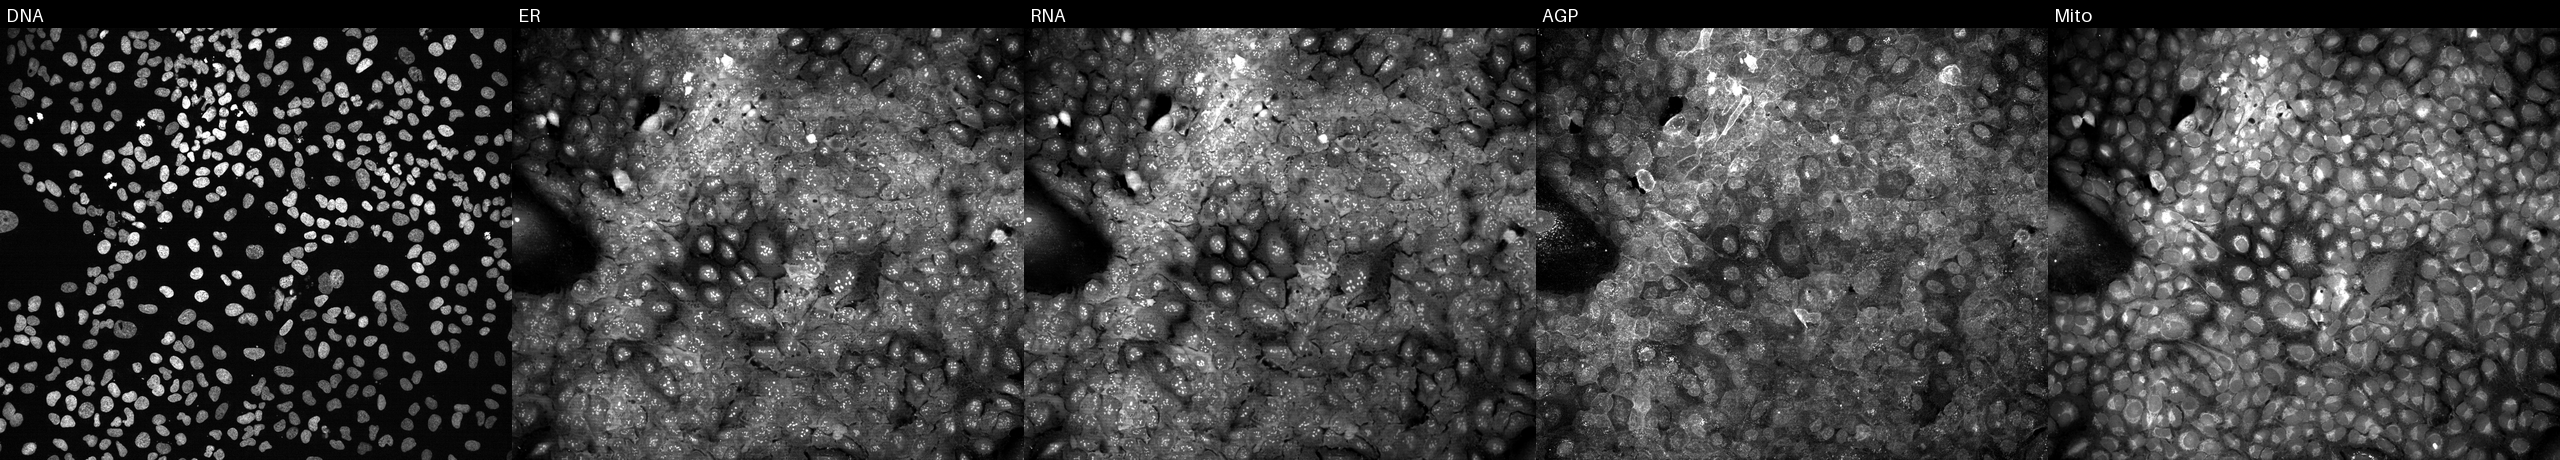
U2OS cells, Cell Painting assay, following CRISPR knockout of FOXS1. Channels (left→right): DNA (nuclei); ER (endoplasmic reticulum); RNA (nucleoli and cytoplasmic RNA); AGP (actin cytoskeleton, Golgi, and plasma membrane); Mito (mitochondria). Each panel is percentile-stretched 16-bit fluorescence.